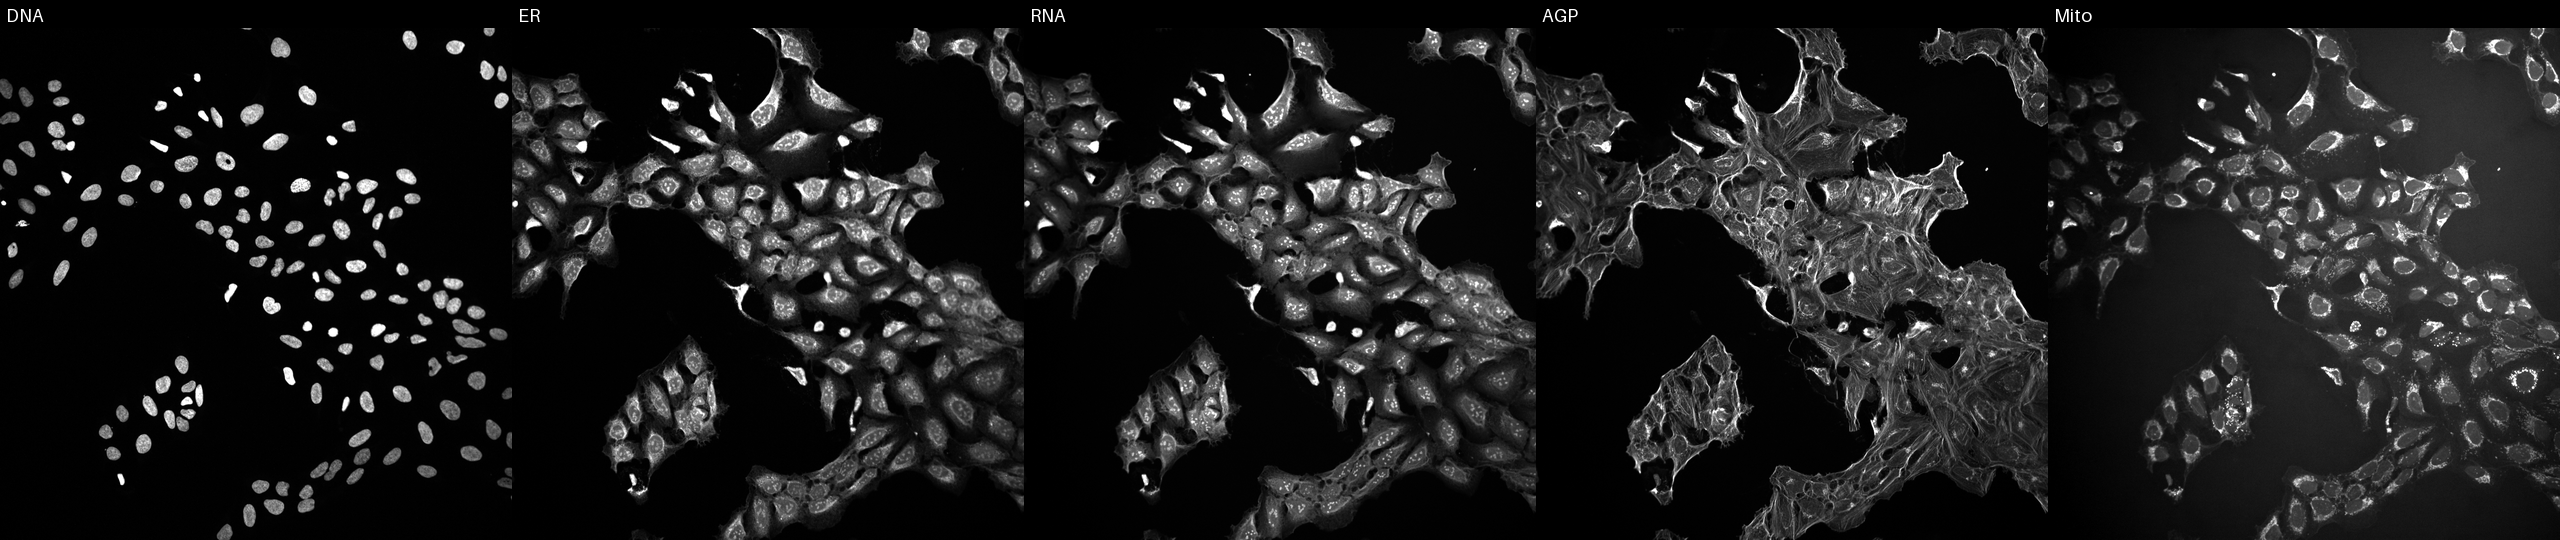
U2OS cells, Cell Painting assay, exposed to a small-molecule compound (InChIKey ALBKMJDFBZVHAK-UHFFFAOYSA-N) [SMILES: CCOC(=O)c1ncc2[nH]c3ccc(OCc4ccccc4)cc3c2c1COC]. Channels (left→right): DNA, ER, RNA, AGP, and Mito. Each panel is percentile-stretched 16-bit fluorescence. Source 10, plate Dest210727-153003, well M19.